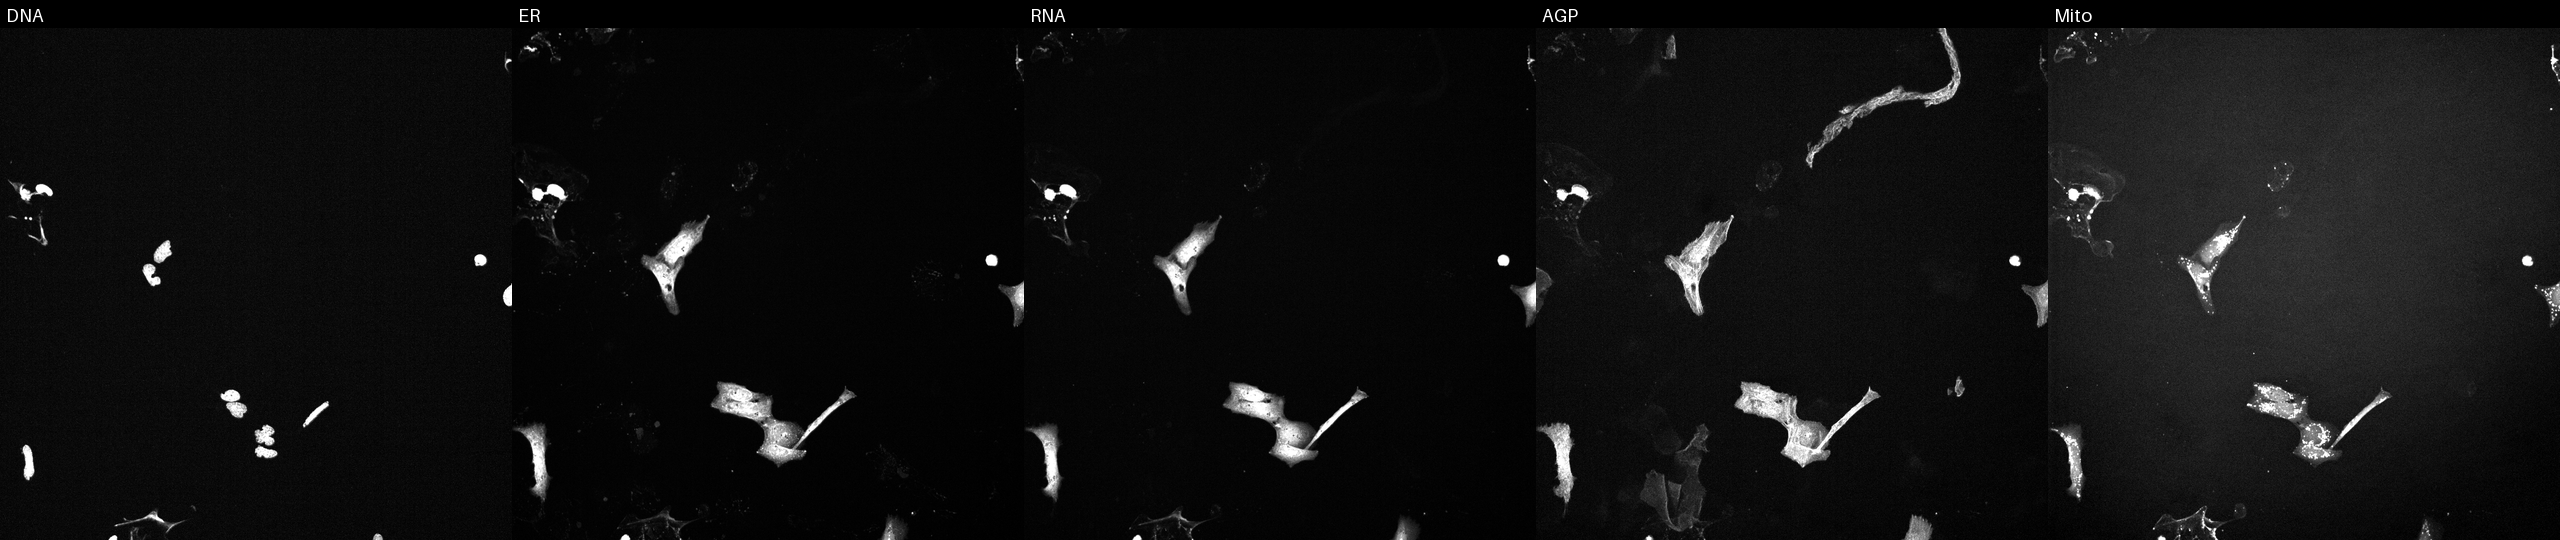
U2OS cells, Cell Painting assay, perturbed with a small-molecule compound (InChIKey HYFHYPWGAURHIV-UHFFFAOYSA-N) [SMILES: COC(=O)CC(O)(CCCC(C)(C)O)C(=O)OC1C(OC)=CC23CCCN2CCc2cc4c(cc2C13)OCO4]. Channels (left→right): Hoechst 33342, concanavalin A, SYTO 14, phalloidin and WGA, MitoTracker. Each panel is percentile-stretched 16-bit fluorescence. Source 6, plate 110000293081, well E10.